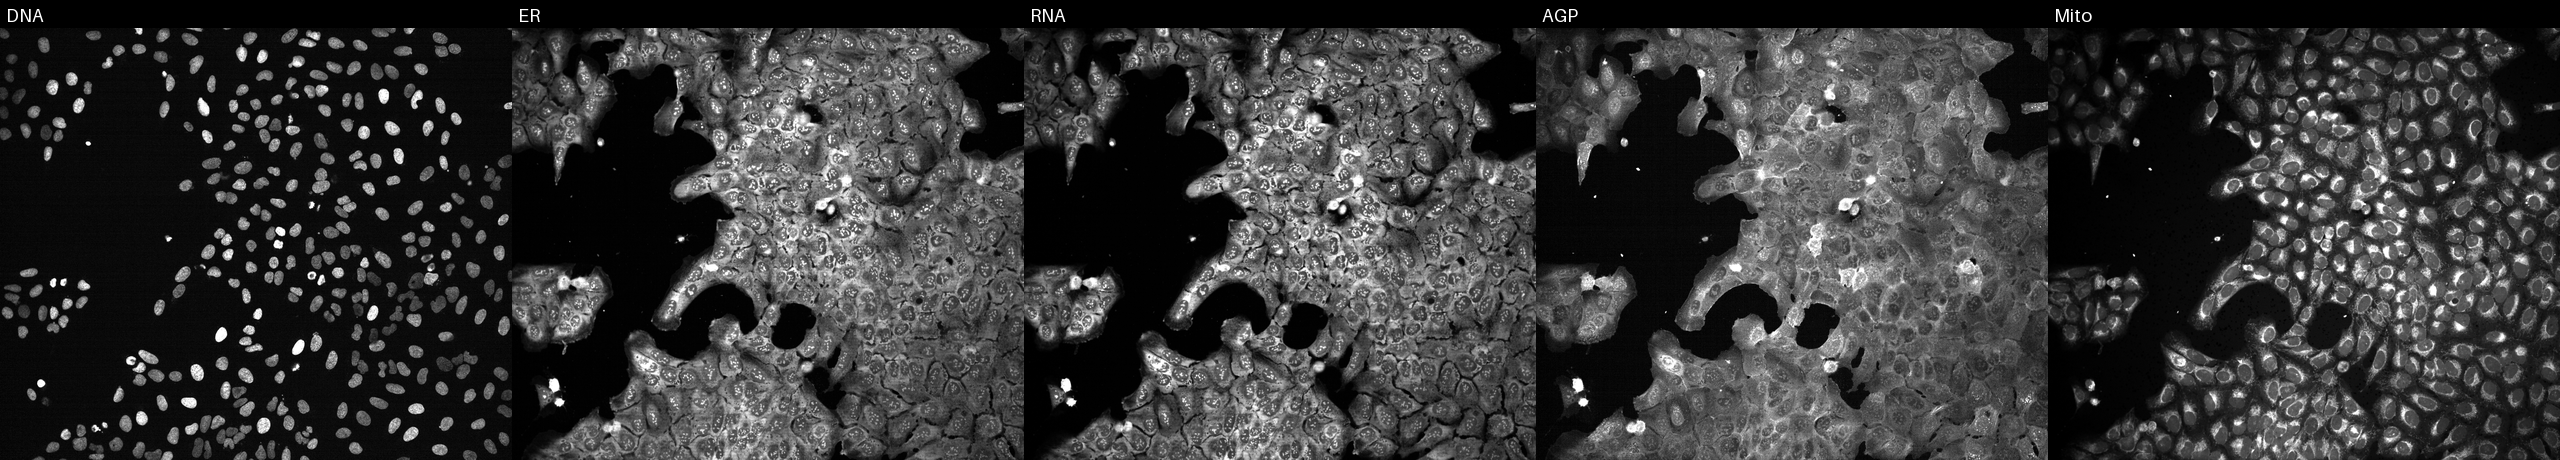
Channels (left→right): DNA, ER, RNA, AGP, and Mito. U2OS osteosarcoma cells following CRISPR knockout of GALNT13. Cell Painting assay, JUMP-CP dataset.